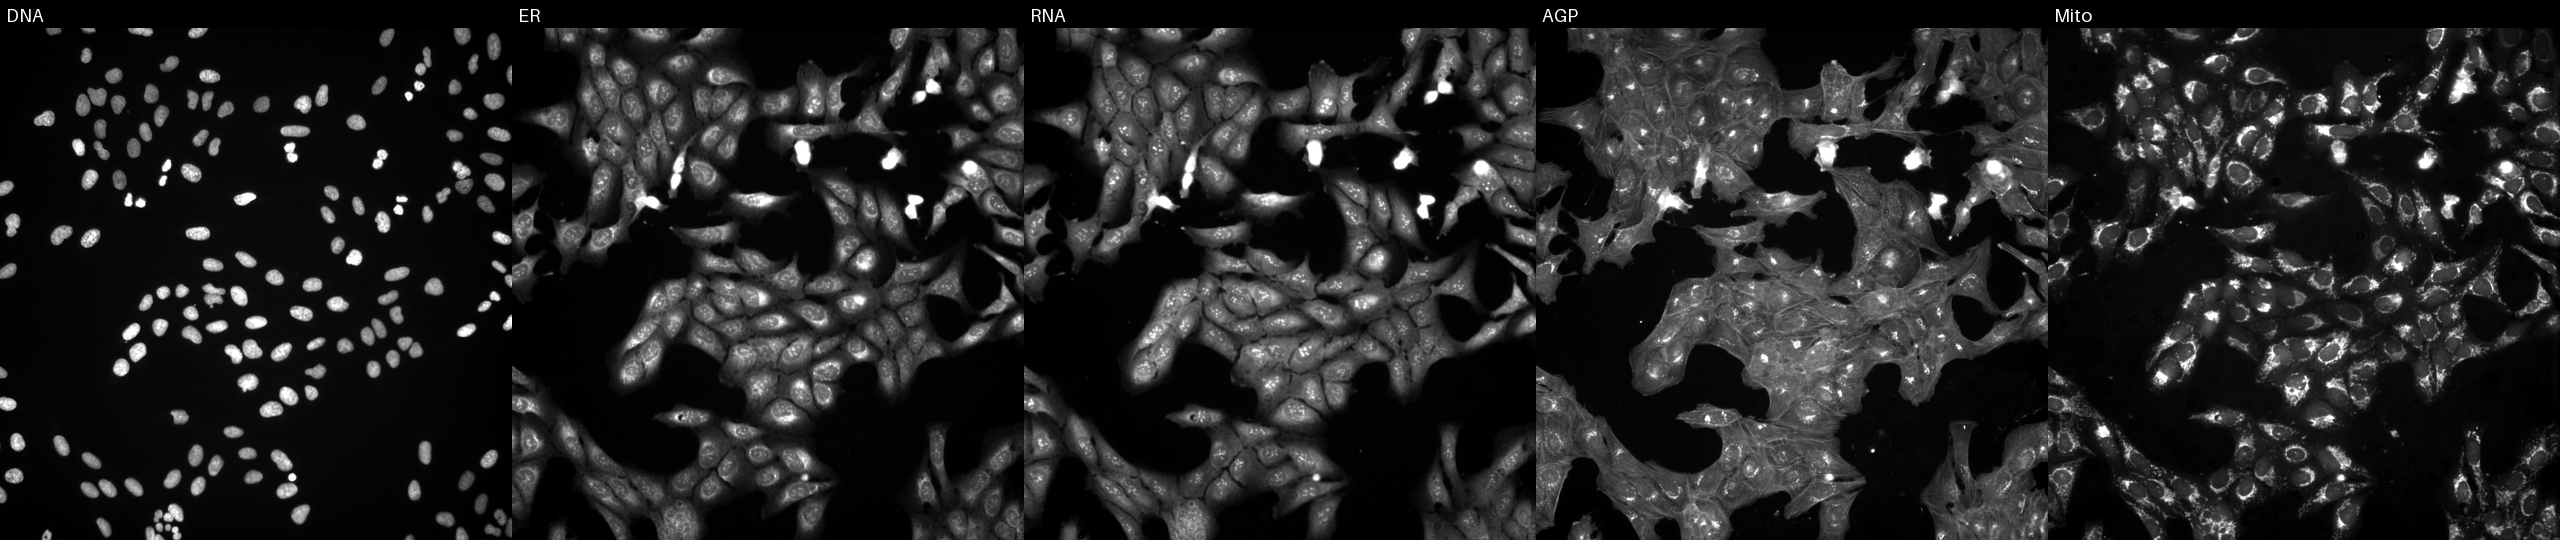
Five-channel Cell Painting image of U2OS cells treated with DMSO vehicle only (negative control). Channels (left→right): DNA (nuclei); ER (endoplasmic reticulum); RNA (nucleoli and cytoplasmic RNA); AGP (actin cytoskeleton, Golgi, and plasma membrane); Mito (mitochondria).